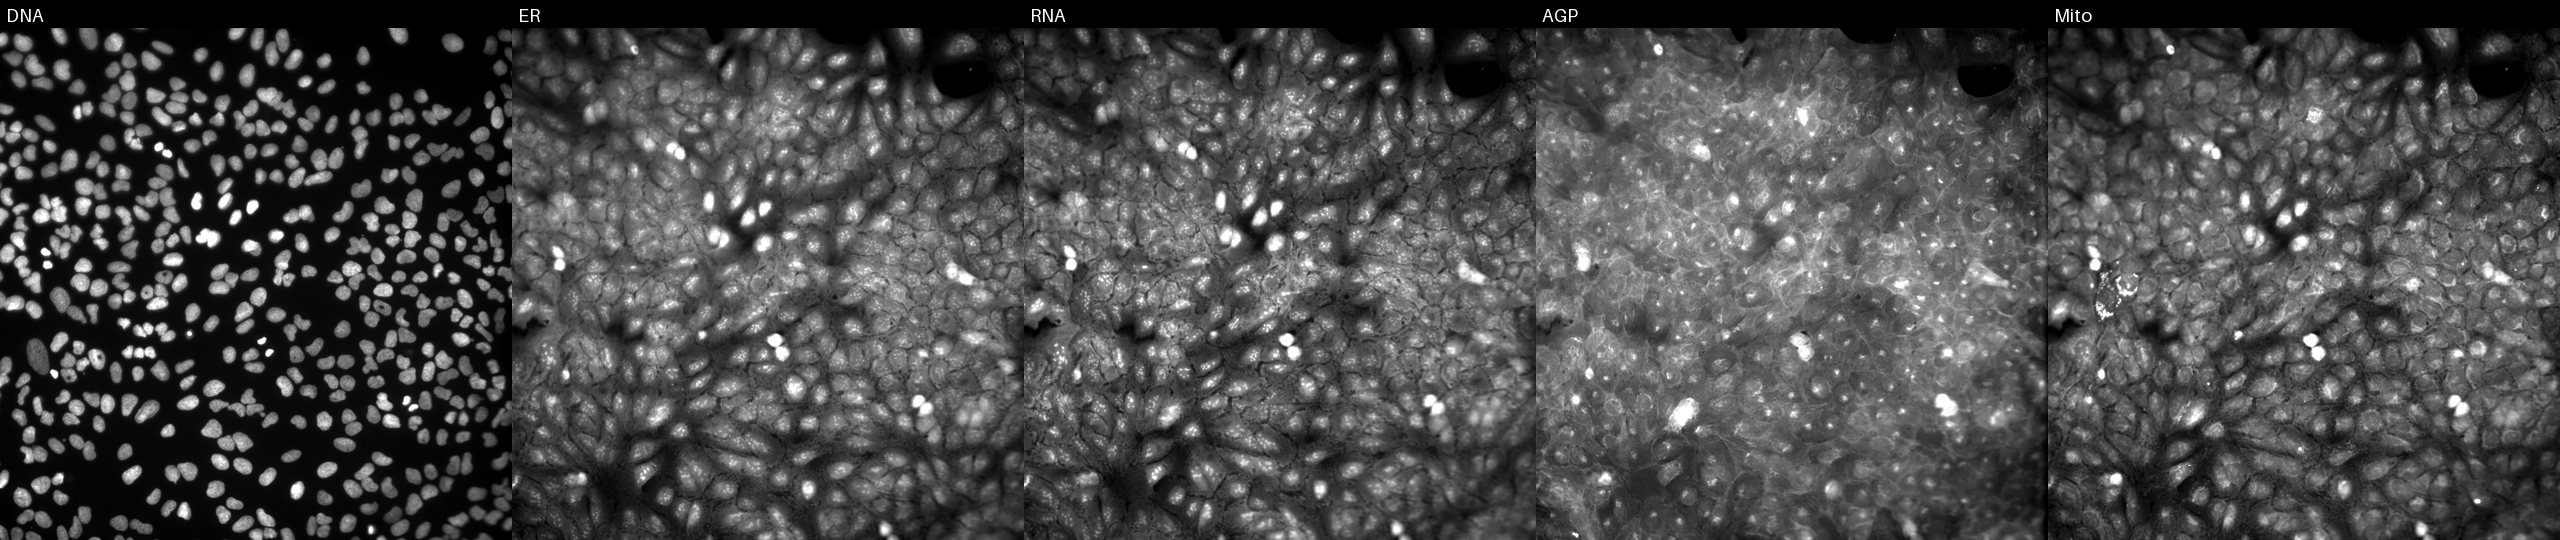
High-content fluorescence microscopy (Cell Painting). Cell line: U2OS. Perturbation: perturbed with a small-molecule compound (InChIKey BLSYXXBTQASBNP-UHFFFAOYSA-N). Channels (left→right): Hoechst 33342, concanavalin A, SYTO 14, phalloidin and WGA, MitoTracker. Source 9, plate GR00003381, well Z43.